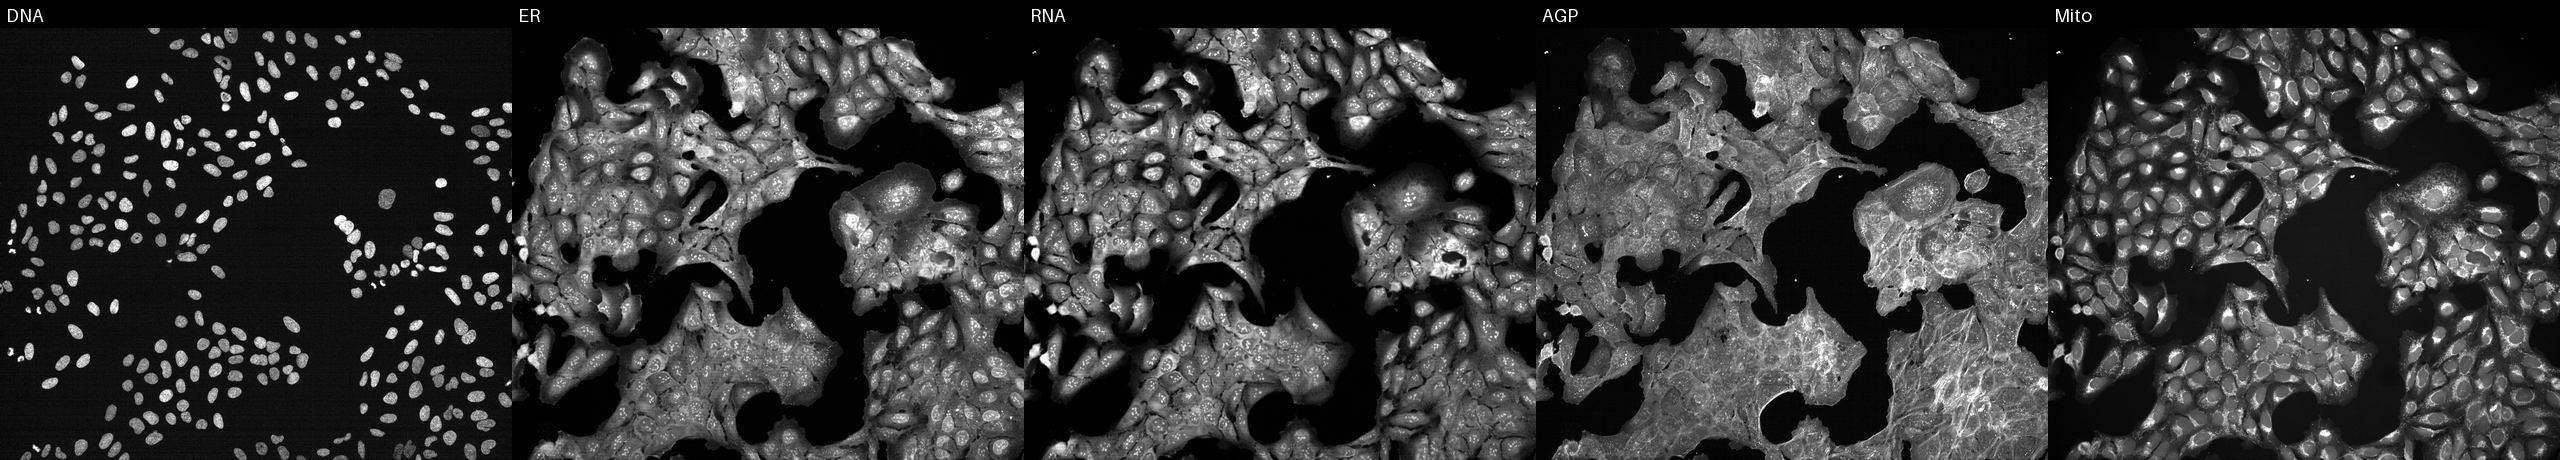
Five-channel Cell Painting image of U2OS cells exposed to a small-molecule compound (InChIKey NDNKNUMSTIMSHQ-UHFFFAOYSA-N) (JUMP id JCP2022_058288). Channels (left→right): Hoechst 33342, concanavalin A, SYTO 14, phalloidin and WGA, MitoTracker.